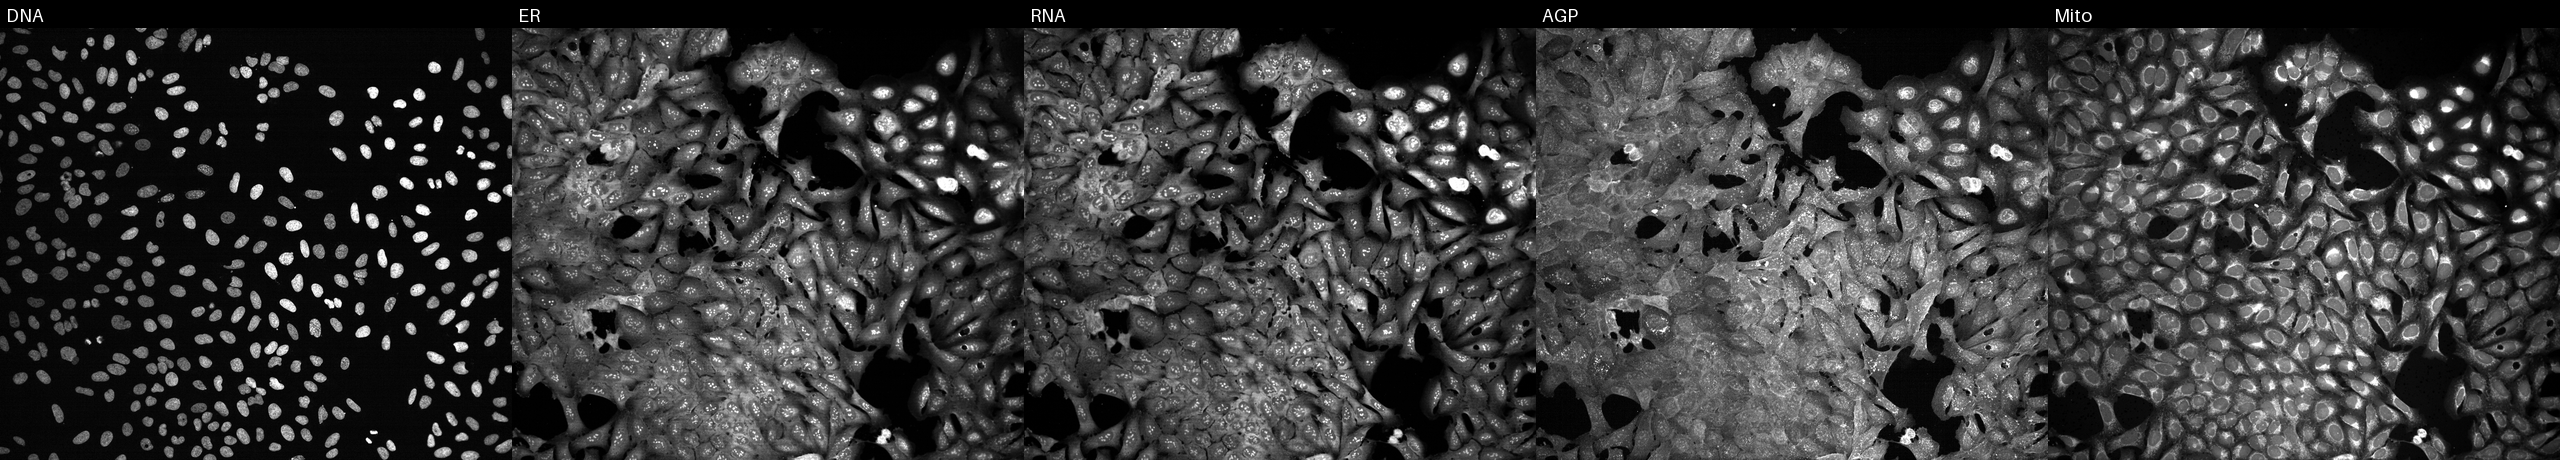
Five-channel Cell Painting image of U2OS cells with PRDX1 knocked out by CRISPR (JUMP id JCP2022_805498). The five panels, left to right, show Hoechst 33342, concanavalin A, SYTO 14, phalloidin and WGA, MitoTracker. Source 13, plate CP-CC9-R5-01, well L04.